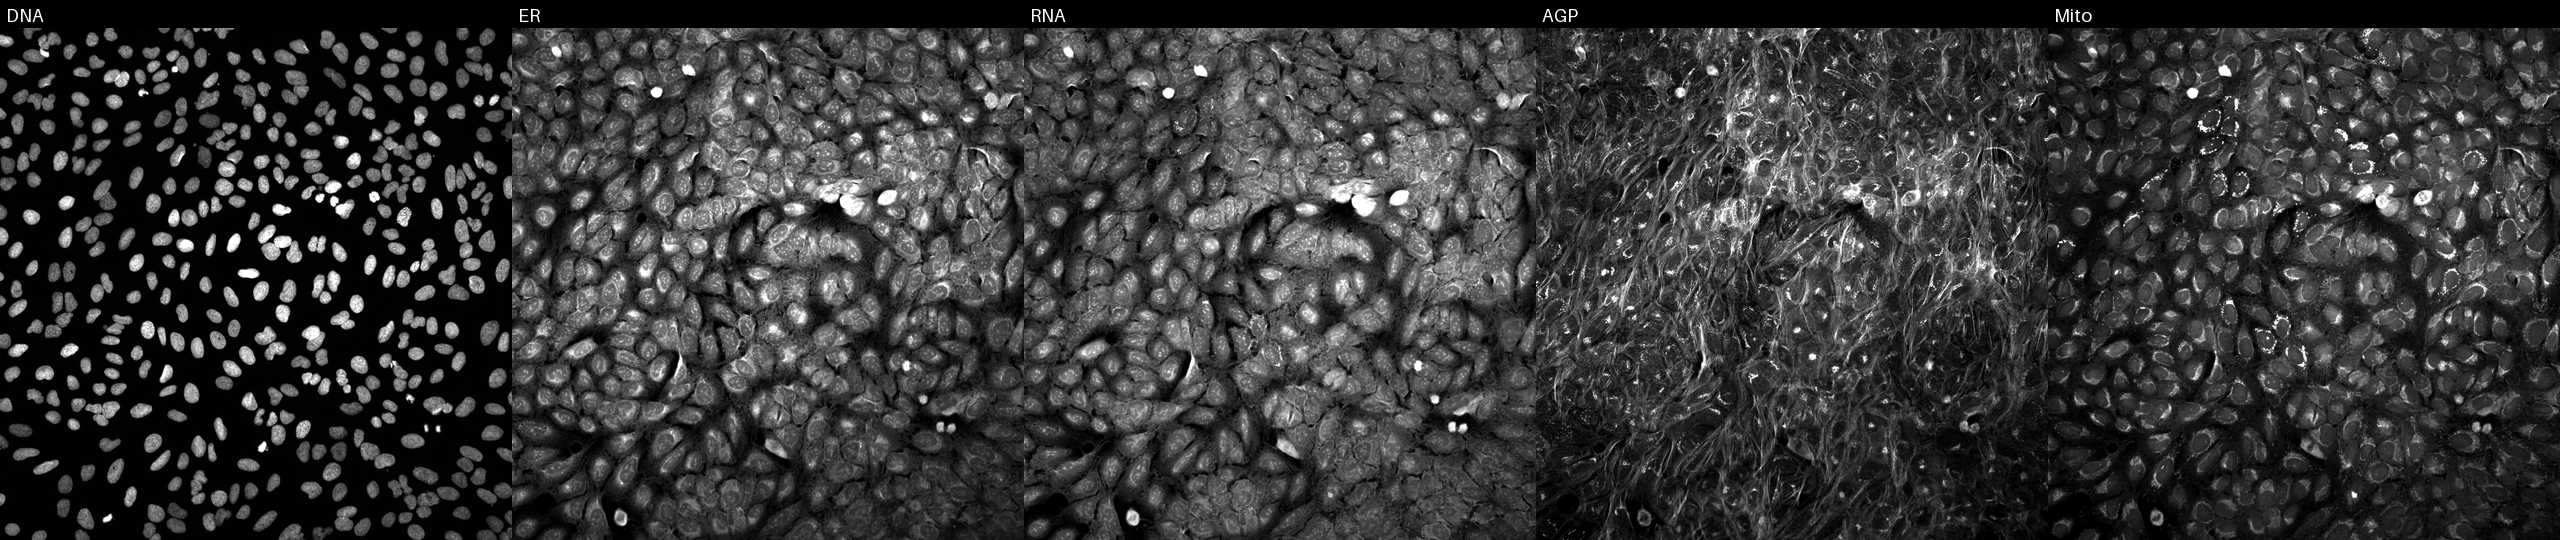
Five-channel Cell Painting image of U2OS cells exposed to a small-molecule compound (InChIKey NEMHKCNXXRQYRF-UHFFFAOYSA-N). The five panels, left to right, show DNA (nuclei); ER (endoplasmic reticulum); RNA (nucleoli and cytoplasmic RNA); AGP (actin cytoskeleton, Golgi, and plasma membrane); Mito (mitochondria). Source 5, plate ACPJUM051, well M24.